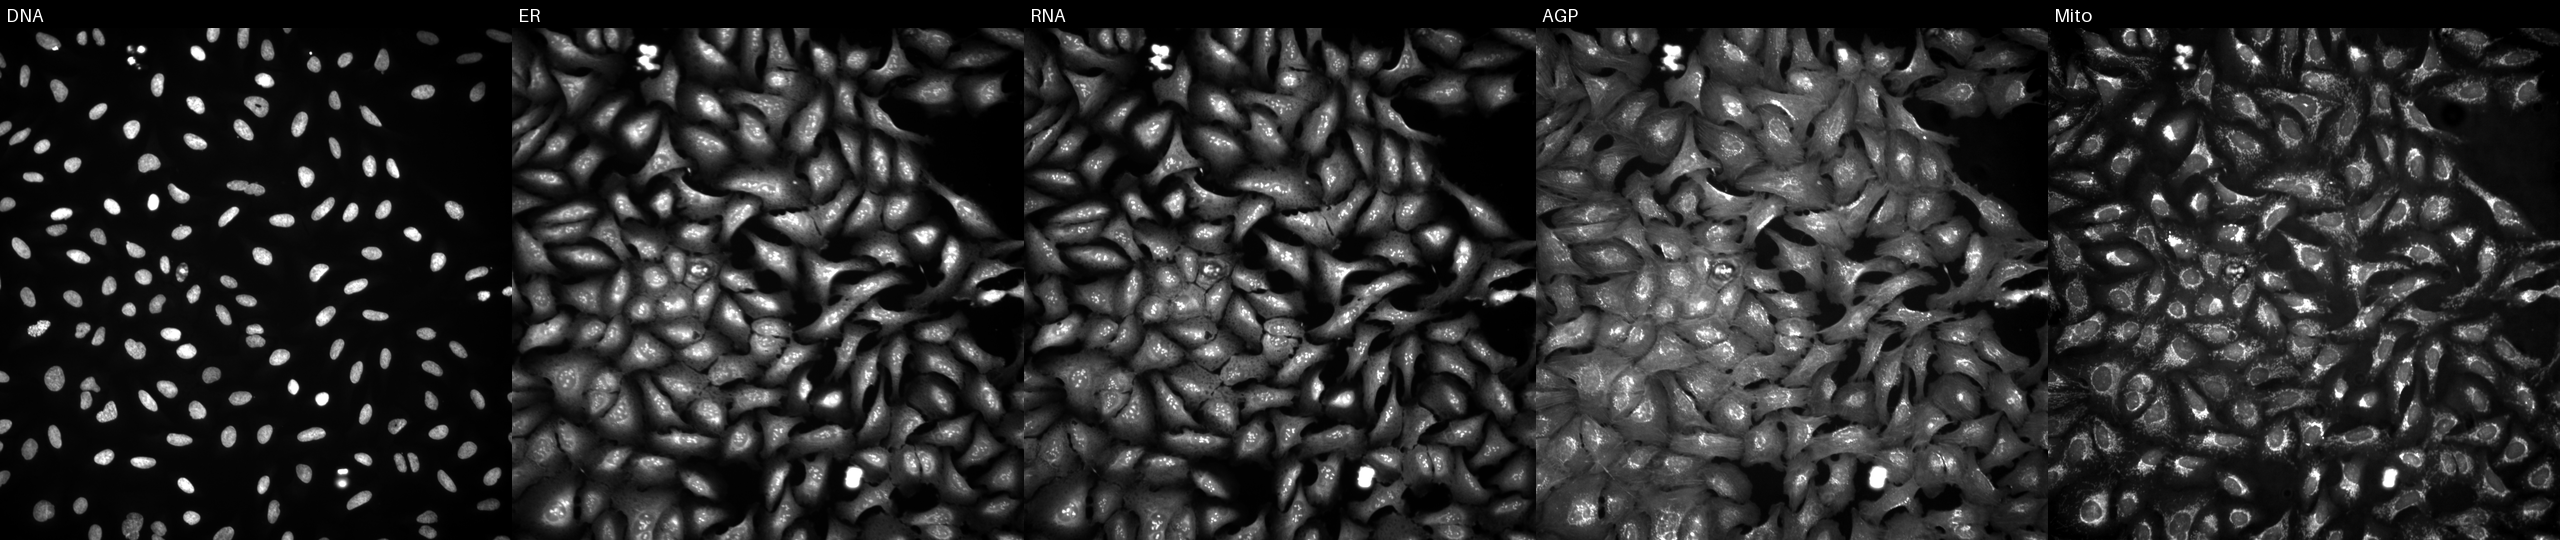
High-content fluorescence microscopy (Cell Painting). Cell line: U2OS. Perturbation: transduced with an ORF construct for SNN. The five panels, left to right, show DNA (nuclei); ER (endoplasmic reticulum); RNA (nucleoli and cytoplasmic RNA); AGP (actin cytoskeleton, Golgi, and plasma membrane); Mito (mitochondria). Source 4, plate BR00124787, well I04.